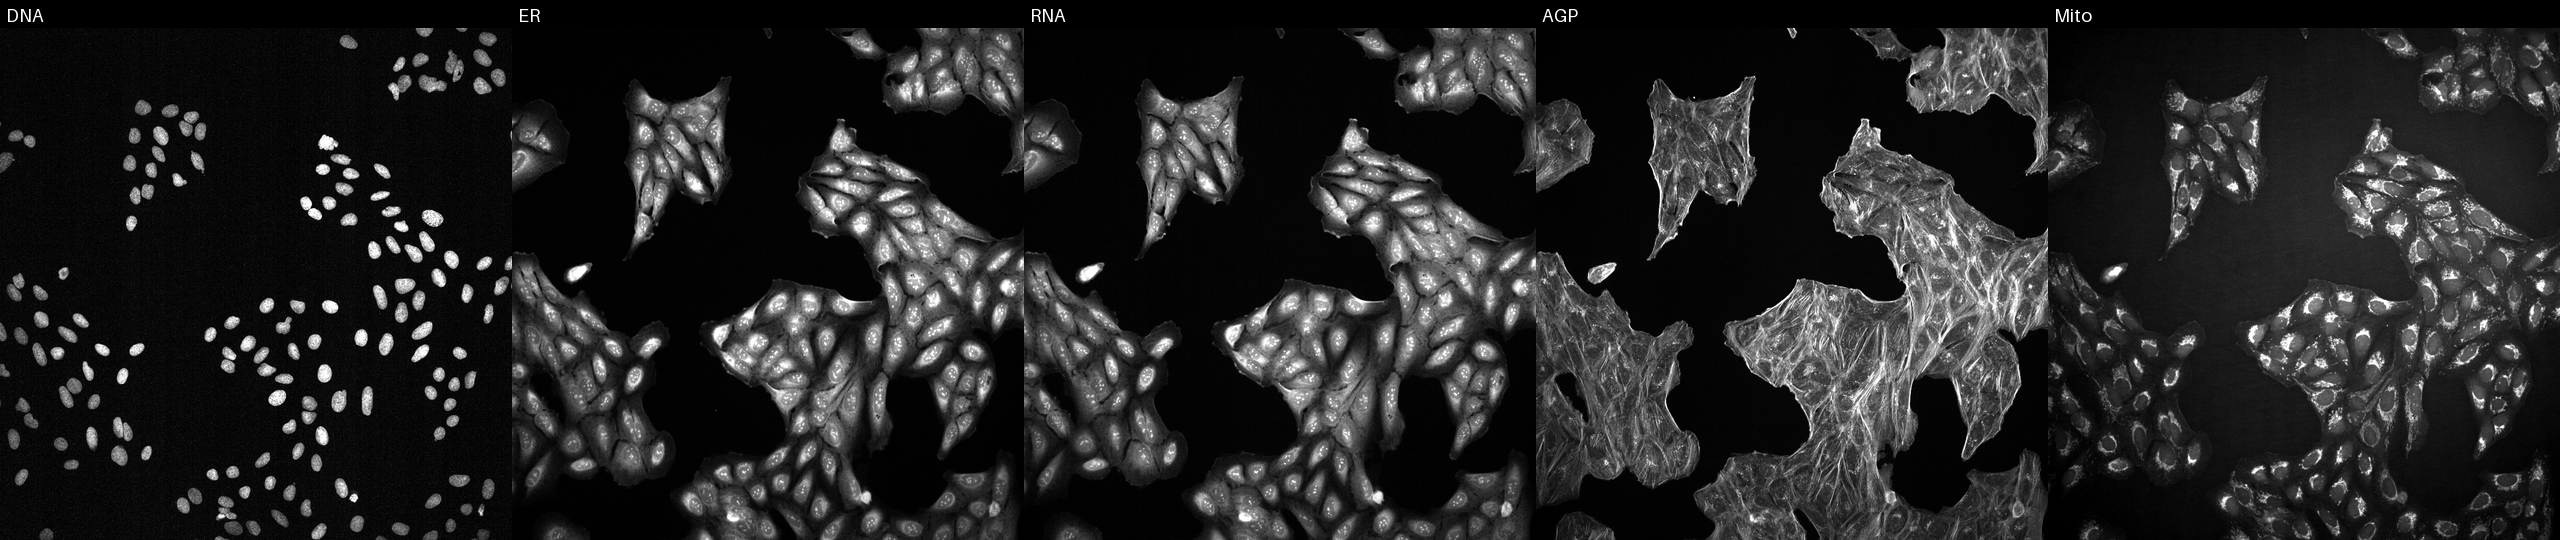
Five-channel Cell Painting image of U2OS cells exposed to DMSO alone as a negative control (JUMP id JCP2022_033924). From left to right: DNA, ER, RNA, AGP, and Mito. Source 2, plate 1053599503, well F13.